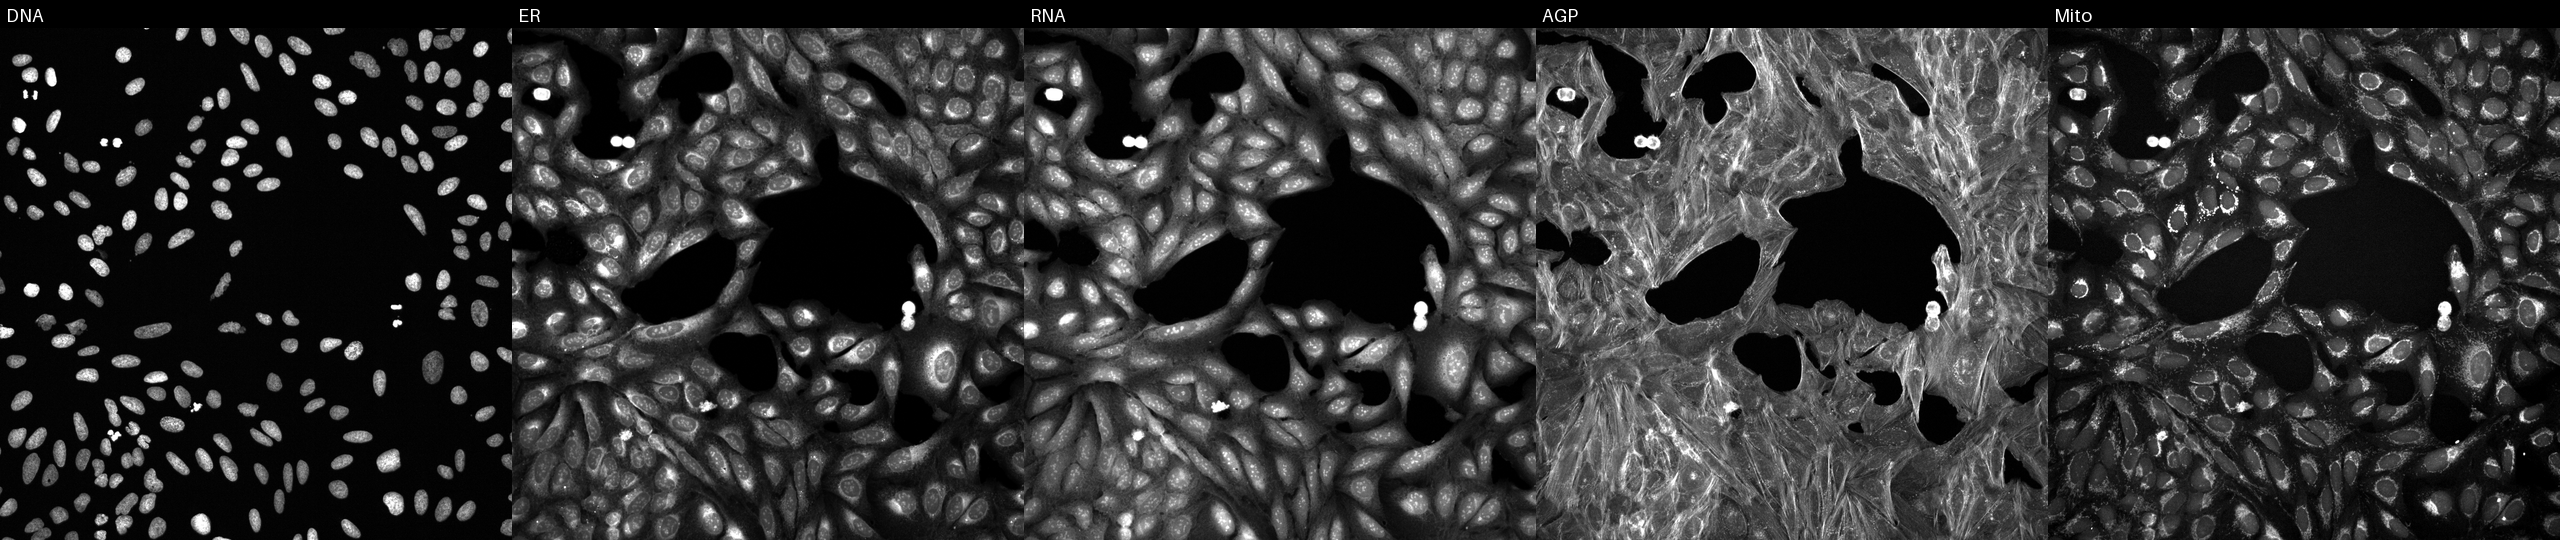
From left to right: Hoechst 33342, concanavalin A, SYTO 14, phalloidin and WGA, MitoTracker. U2OS osteosarcoma cells treated with a small-molecule compound. Cell Painting assay, JUMP-CP dataset.